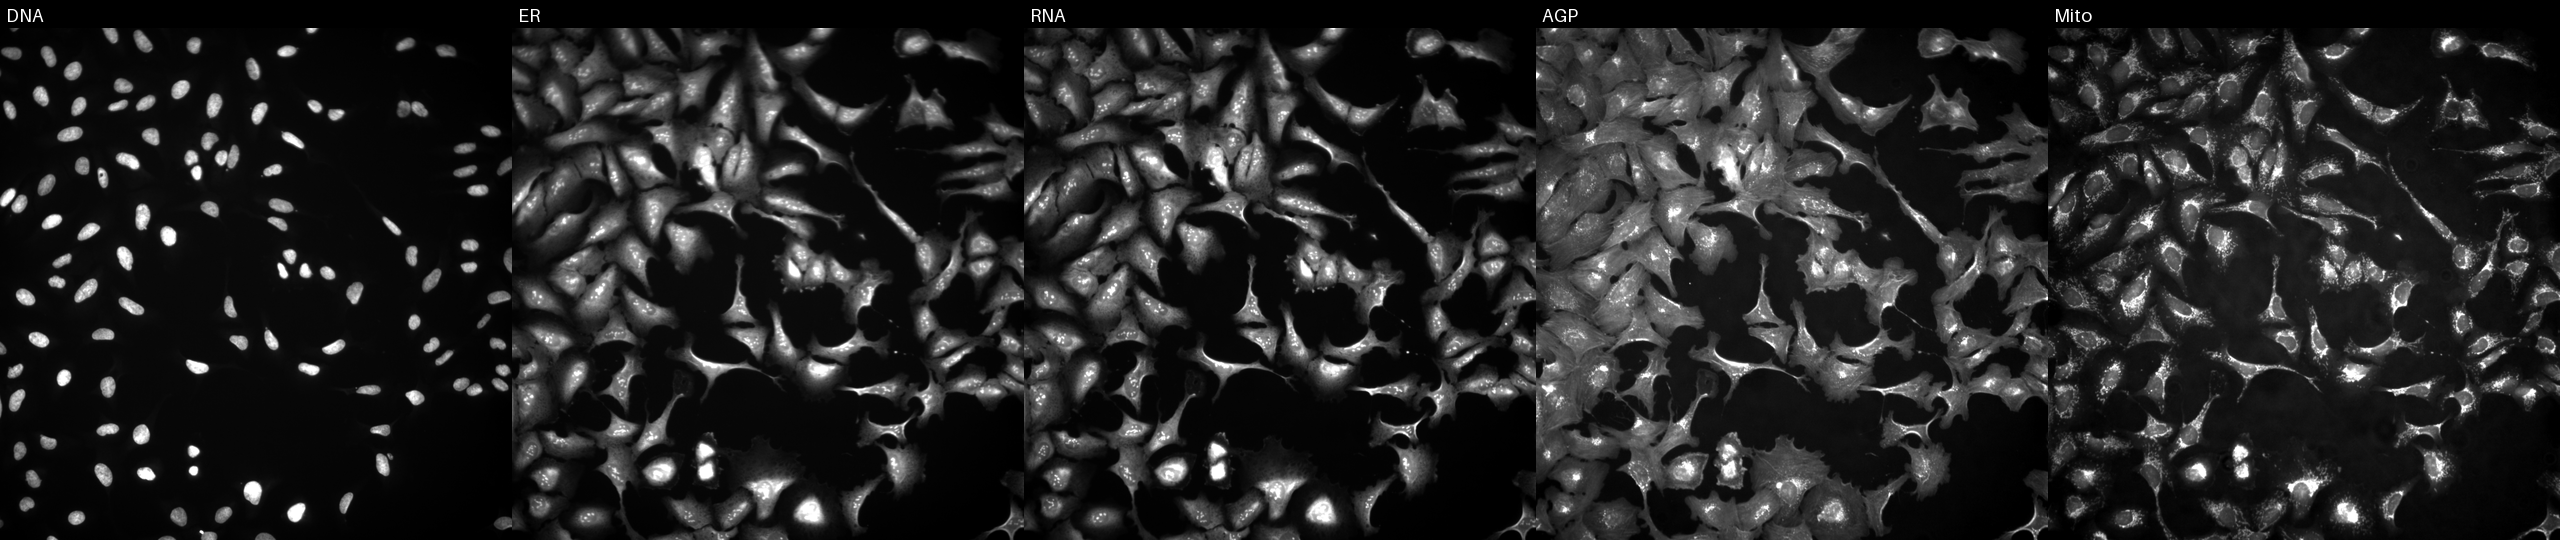
This image strip shows the five Cell Painting channels for a single field of U2OS cells overexpressing ZNF263 via ORF transduction (JUMP id JCP2022_902176). Panels show, left to right, Hoechst 33342, concanavalin A, SYTO 14, phalloidin and WGA, MitoTracker.